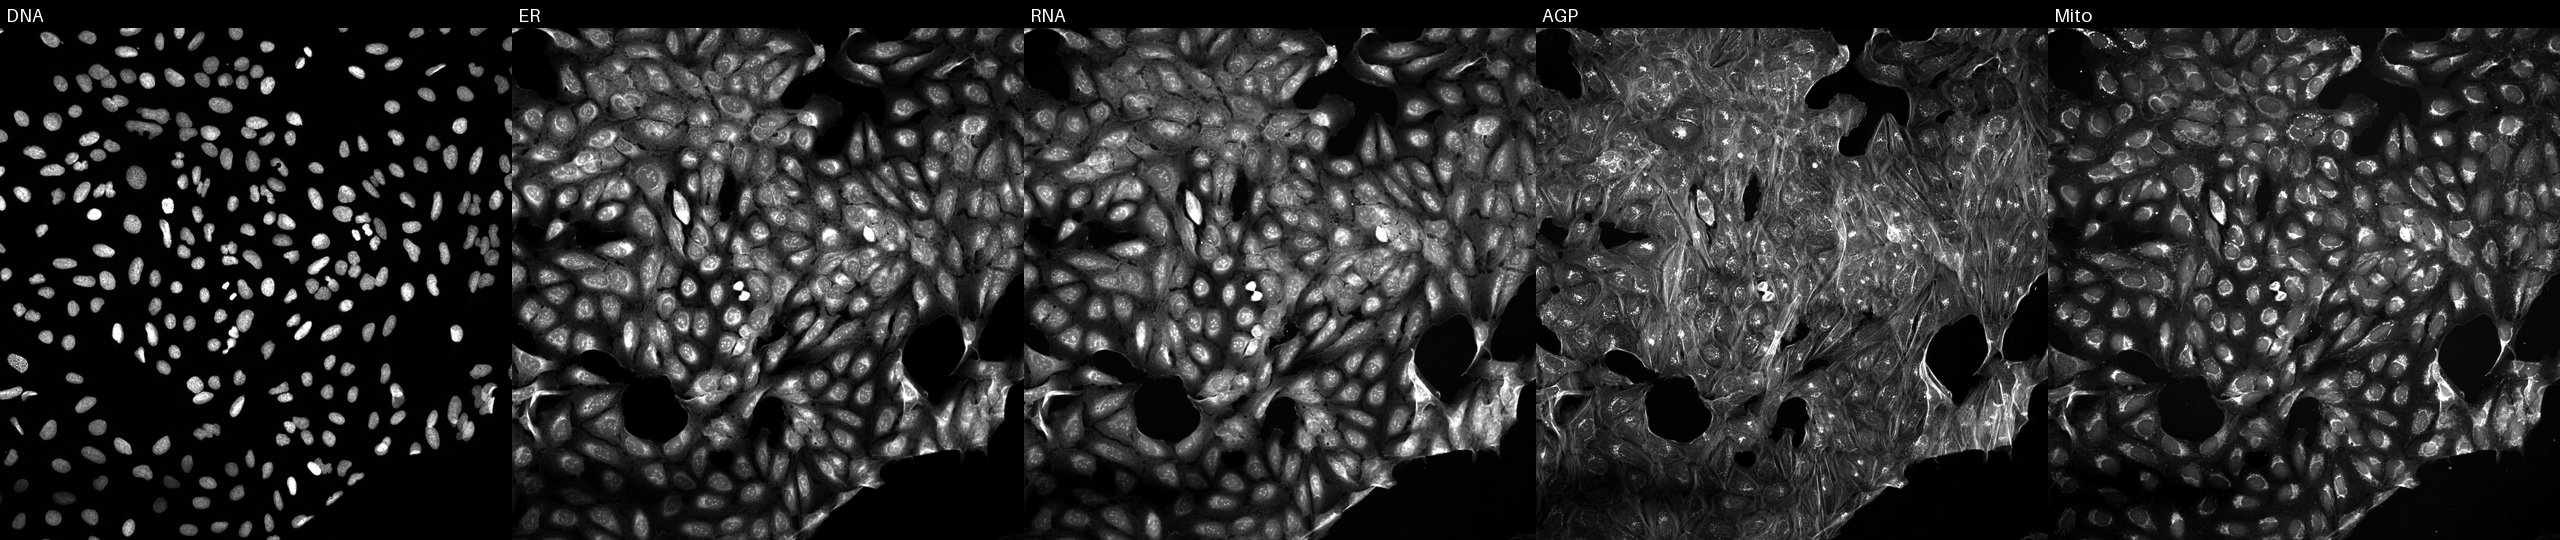
Five-channel Cell Painting image of U2OS cells treated with a small-molecule compound (InChIKey CMSMOCZEIVJLDB-UHFFFAOYSA-N). Panels show, left to right, DNA, ER, RNA, AGP, and Mito.